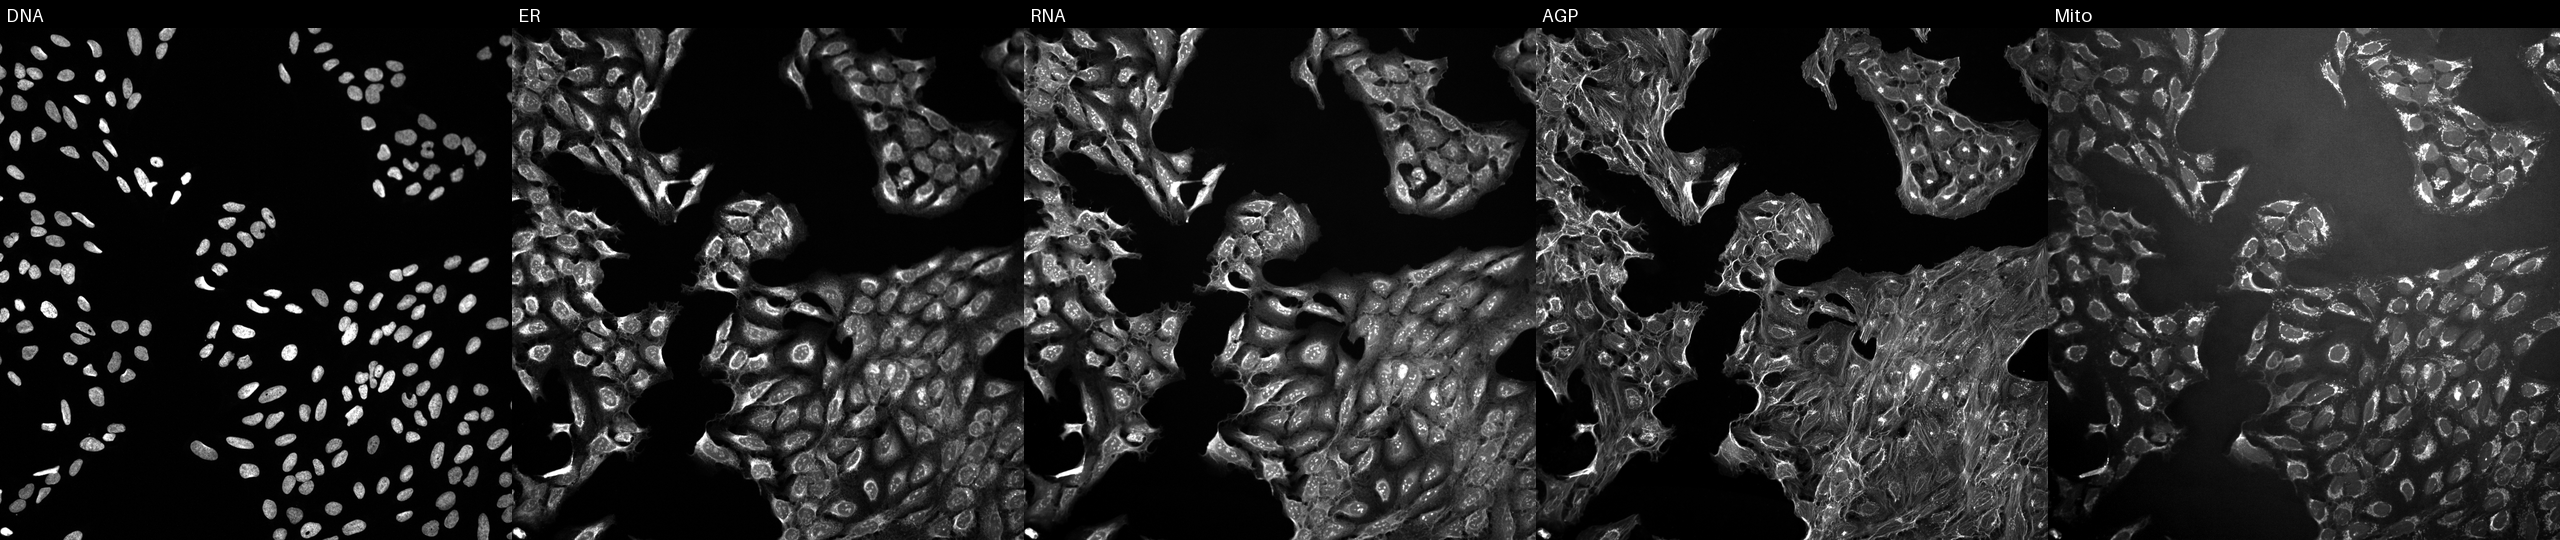
U2OS cells, Cell Painting assay, treated with dexamethasone (positive-control compound). Panels show, left to right, DNA, ER, RNA, AGP, and Mito. Each panel is percentile-stretched 16-bit fluorescence.